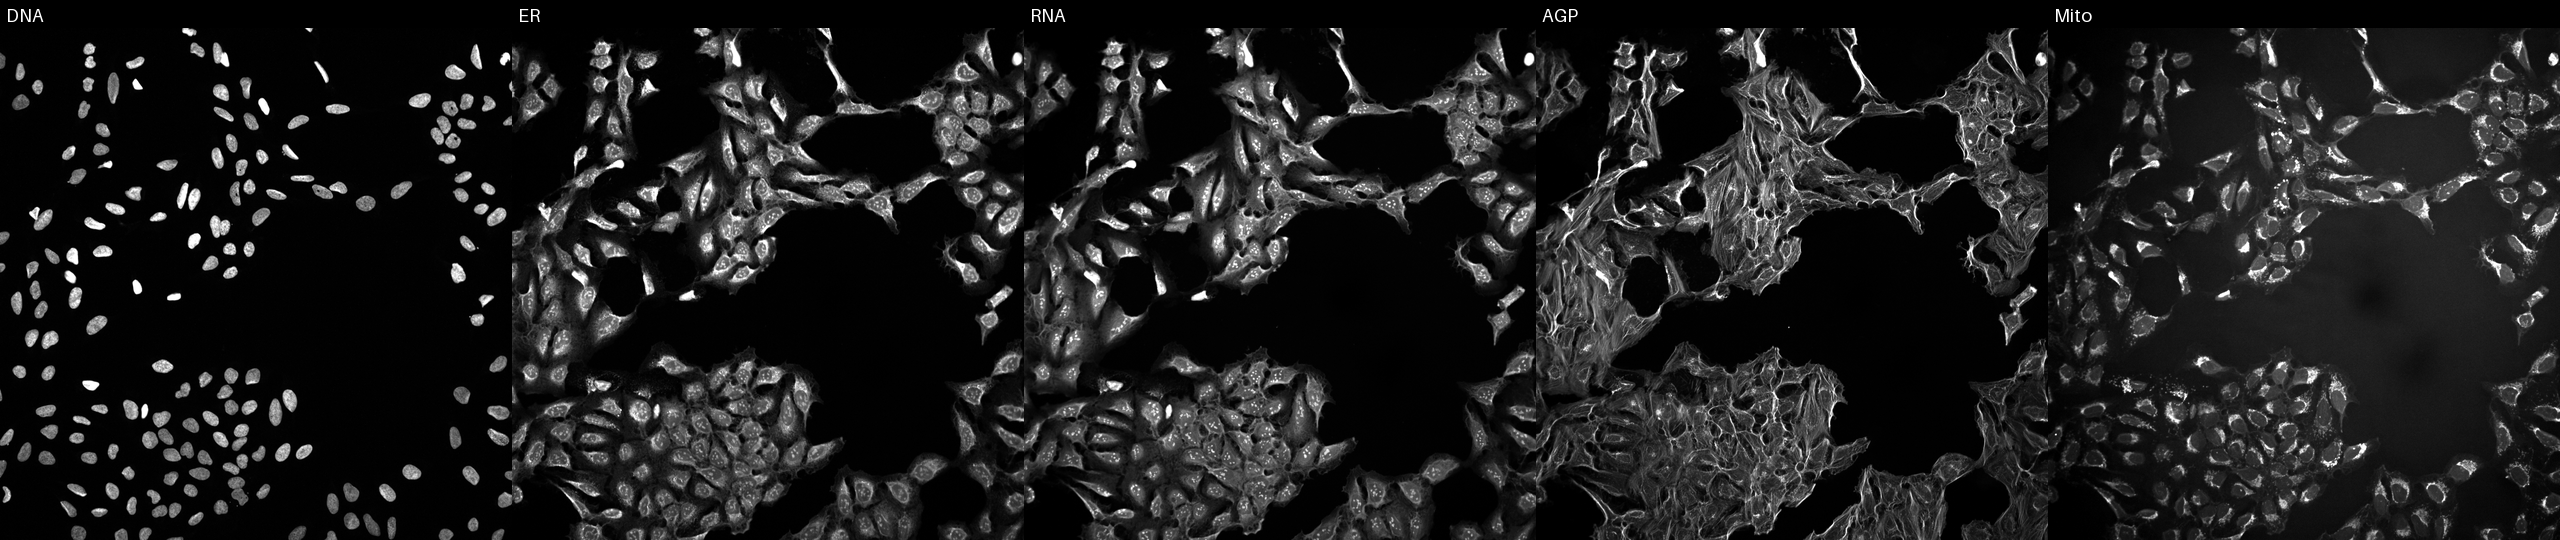
From left to right: DNA, ER, RNA, AGP, and Mito. U2OS osteosarcoma cells treated with a small-molecule compound (JUMP id JCP2022_107658). Cell Painting assay, JUMP-CP dataset.